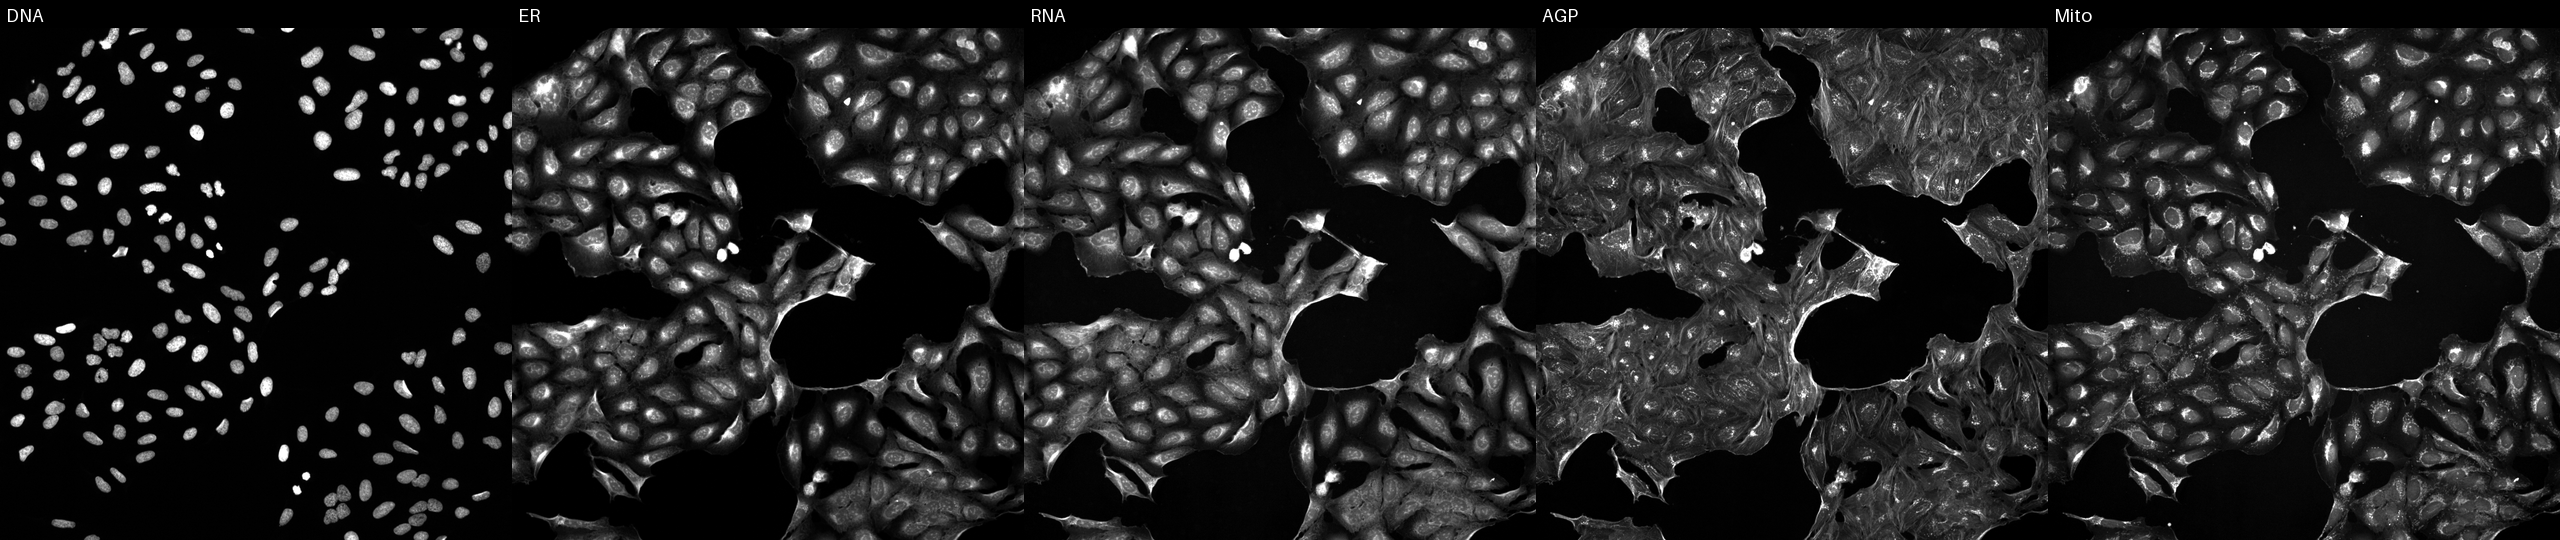
This image strip shows the five Cell Painting channels for a single field of U2OS cells treated with DMSO vehicle only (negative control). From left to right: DNA, ER, RNA, AGP, and Mito. Source 5, plate ACPJUM032, well E01.